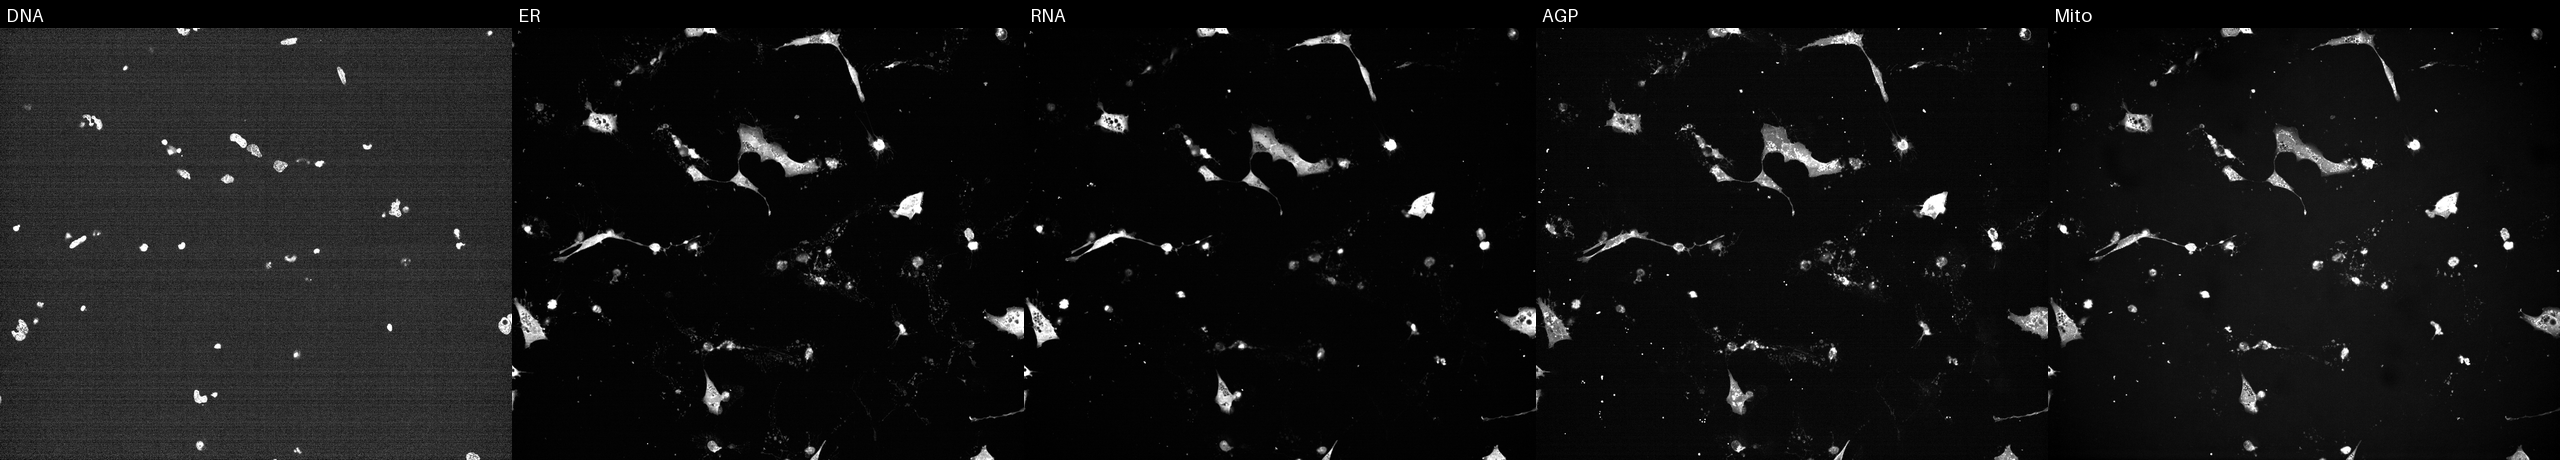
From left to right: Hoechst 33342, concanavalin A, SYTO 14, phalloidin and WGA, MitoTracker. U2OS osteosarcoma cells treated with a small-molecule compound [SMILES: CN1CC=CCCOc2cccc(c2)-c2ccnc(n2)Nc2cccc(c2)C1]. Cell Painting assay, JUMP-CP dataset. Source 7, plate CP1-SC1-25, well C08.